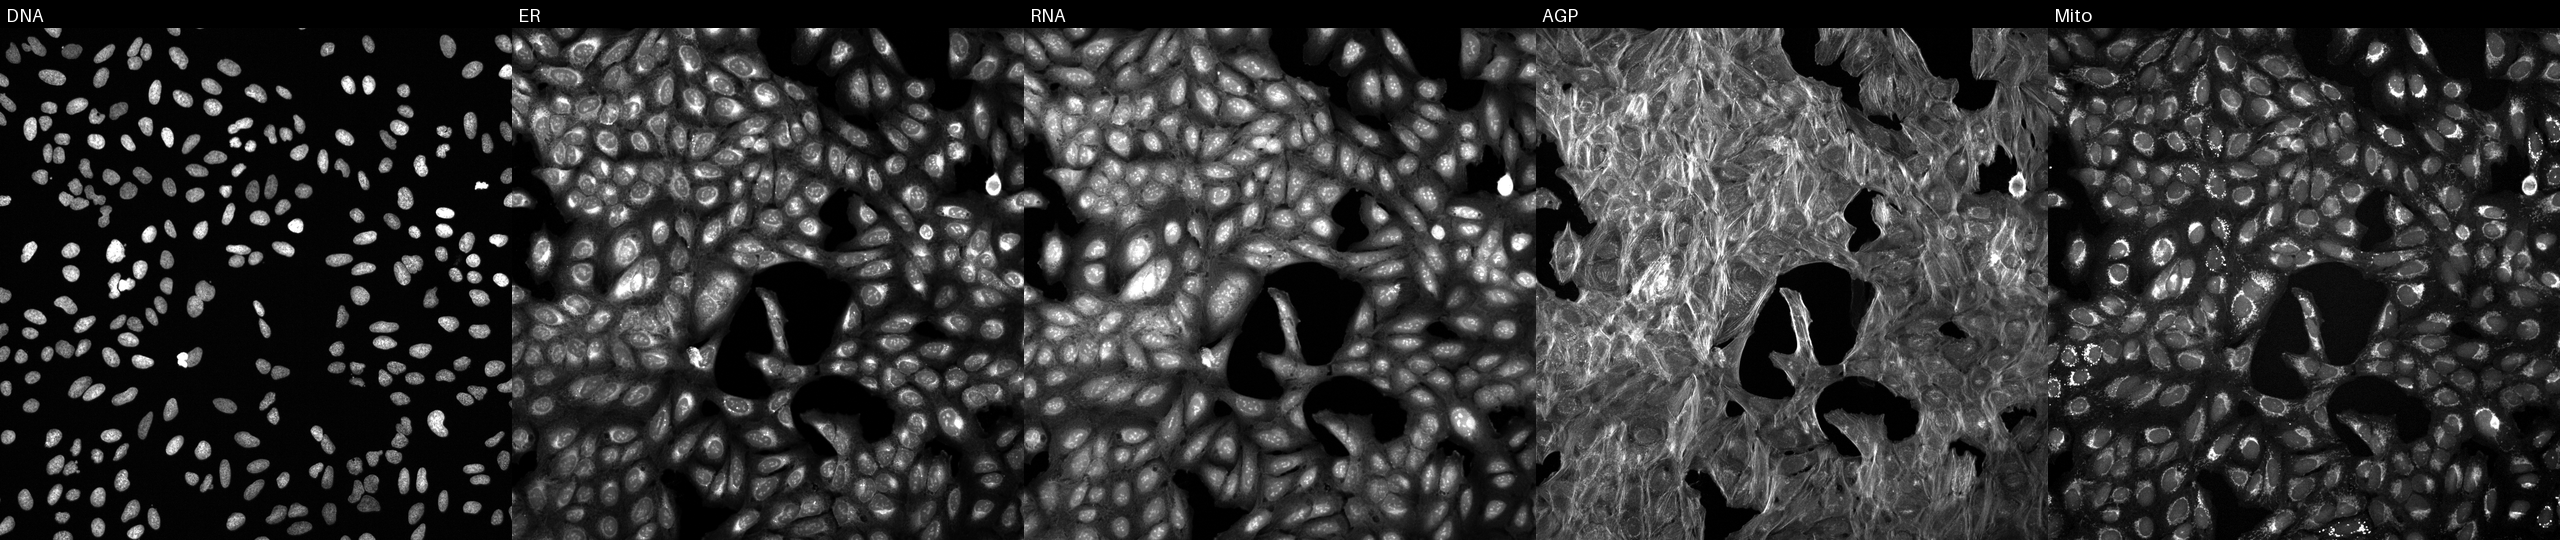
JUMP Cell Painting — TARGET2 plate. U2OS cells treated with a small-molecule compound (InChIKey NGTDJJKTGRNNAU-UHFFFAOYSA-N). Channels (left→right): DNA (nuclei); ER (endoplasmic reticulum); RNA (nucleoli and cytoplasmic RNA); AGP (actin cytoskeleton, Golgi, and plasma membrane); Mito (mitochondria).